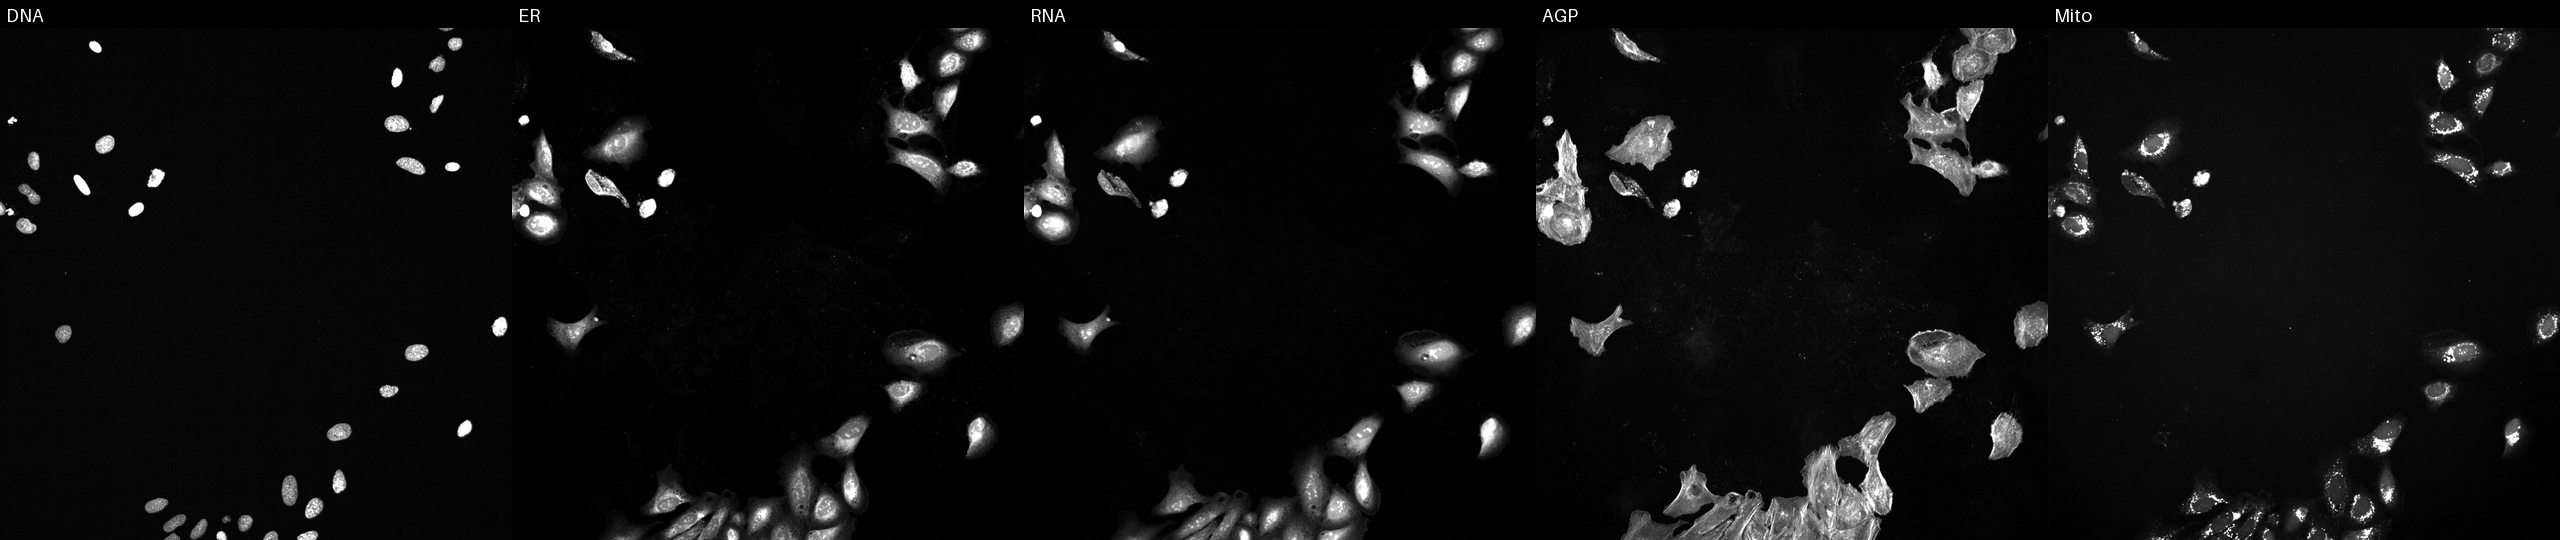
High-content fluorescence microscopy (Cell Painting). Cell line: U2OS. Perturbation: perturbed with a small-molecule compound (InChIKey UTBOEBCWXGDOGI-UHFFFAOYSA-N) (JUMP id JCP2022_091373). Panels show, left to right, DNA (nuclei); ER (endoplasmic reticulum); RNA (nucleoli and cytoplasmic RNA); AGP (actin cytoskeleton, Golgi, and plasma membrane); Mito (mitochondria).